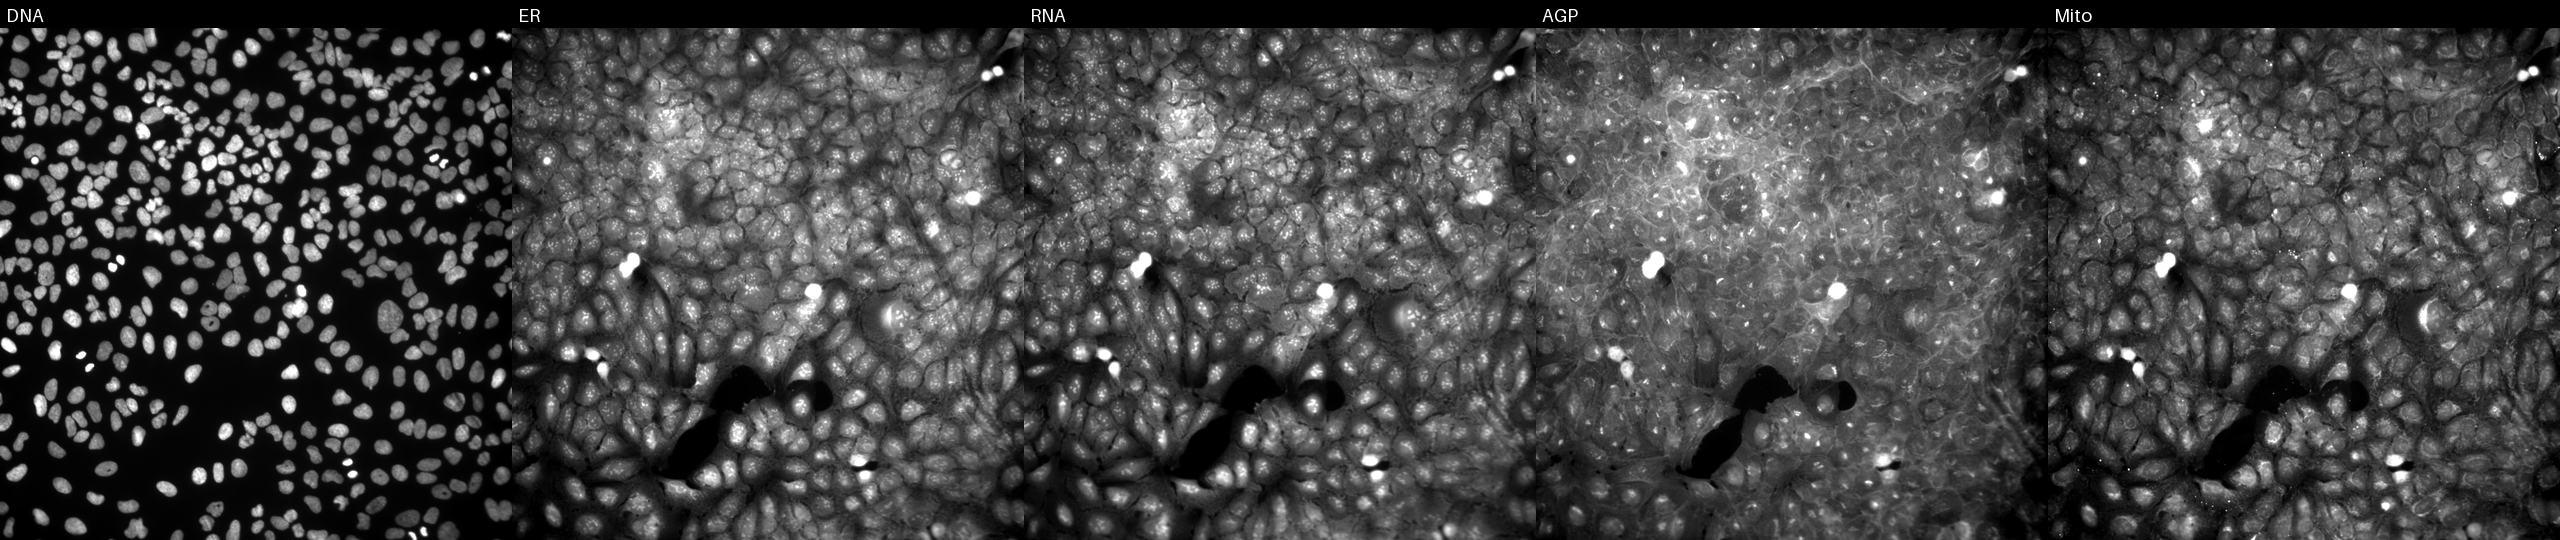
U2OS cells, Cell Painting assay, perturbed with a small-molecule compound (JUMP id JCP2022_055547). Channels (left→right): DNA (nuclei); ER (endoplasmic reticulum); RNA (nucleoli and cytoplasmic RNA); AGP (actin cytoskeleton, Golgi, and plasma membrane); Mito (mitochondria). Each panel is percentile-stretched 16-bit fluorescence.